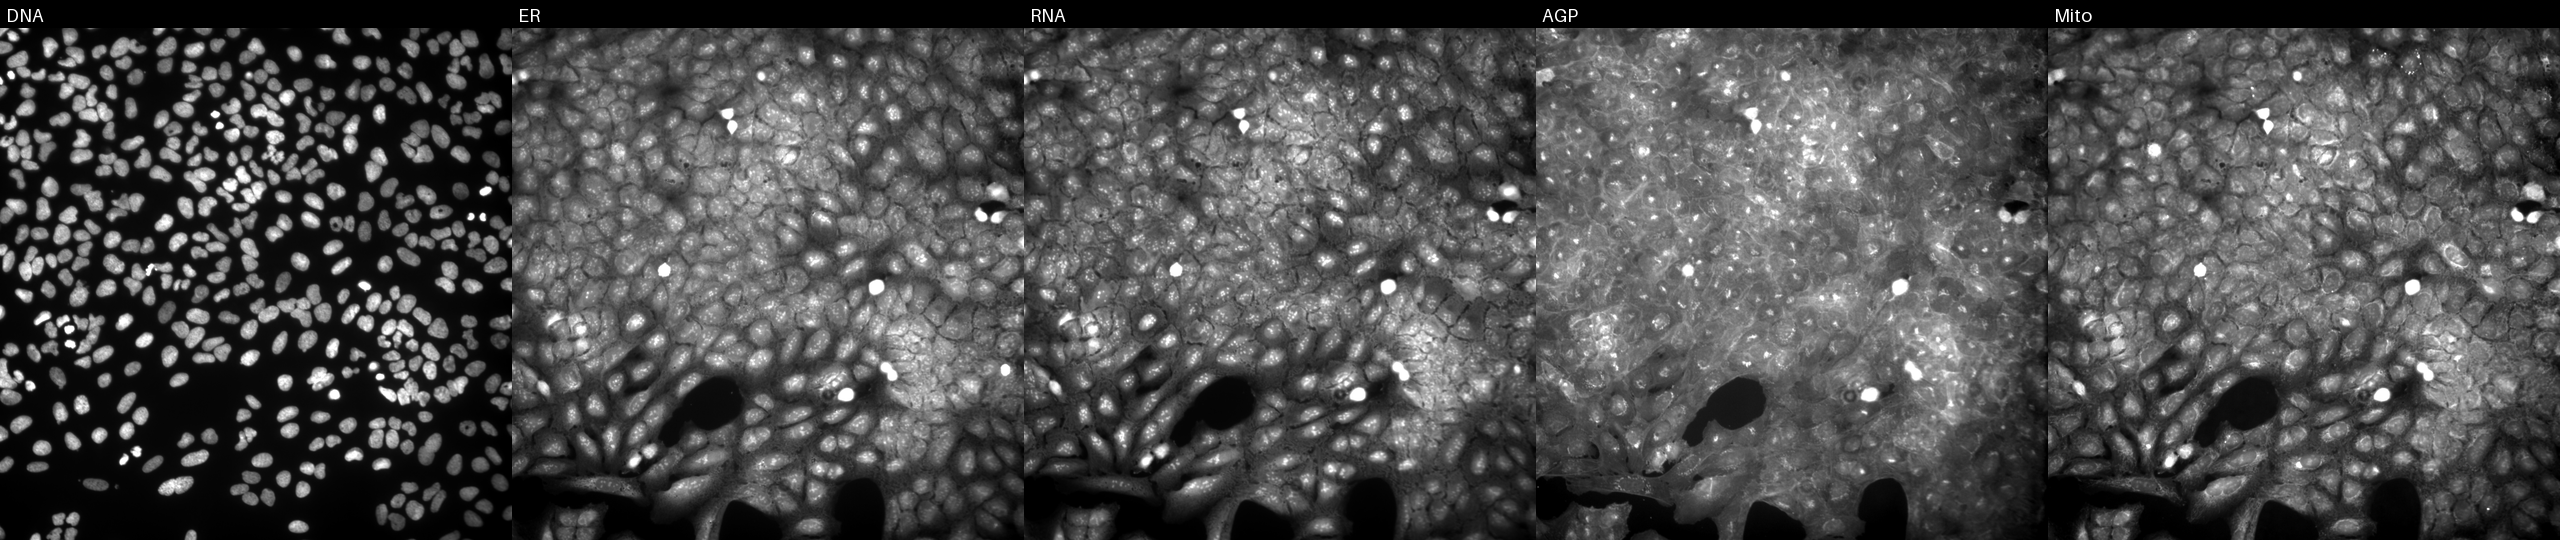
High-content fluorescence microscopy (Cell Painting). Cell line: U2OS. Perturbation: exposed to a small-molecule compound. Channels (left→right): Hoechst 33342, concanavalin A, SYTO 14, phalloidin and WGA, MitoTracker. Source 9, plate GR00003382, well S38.